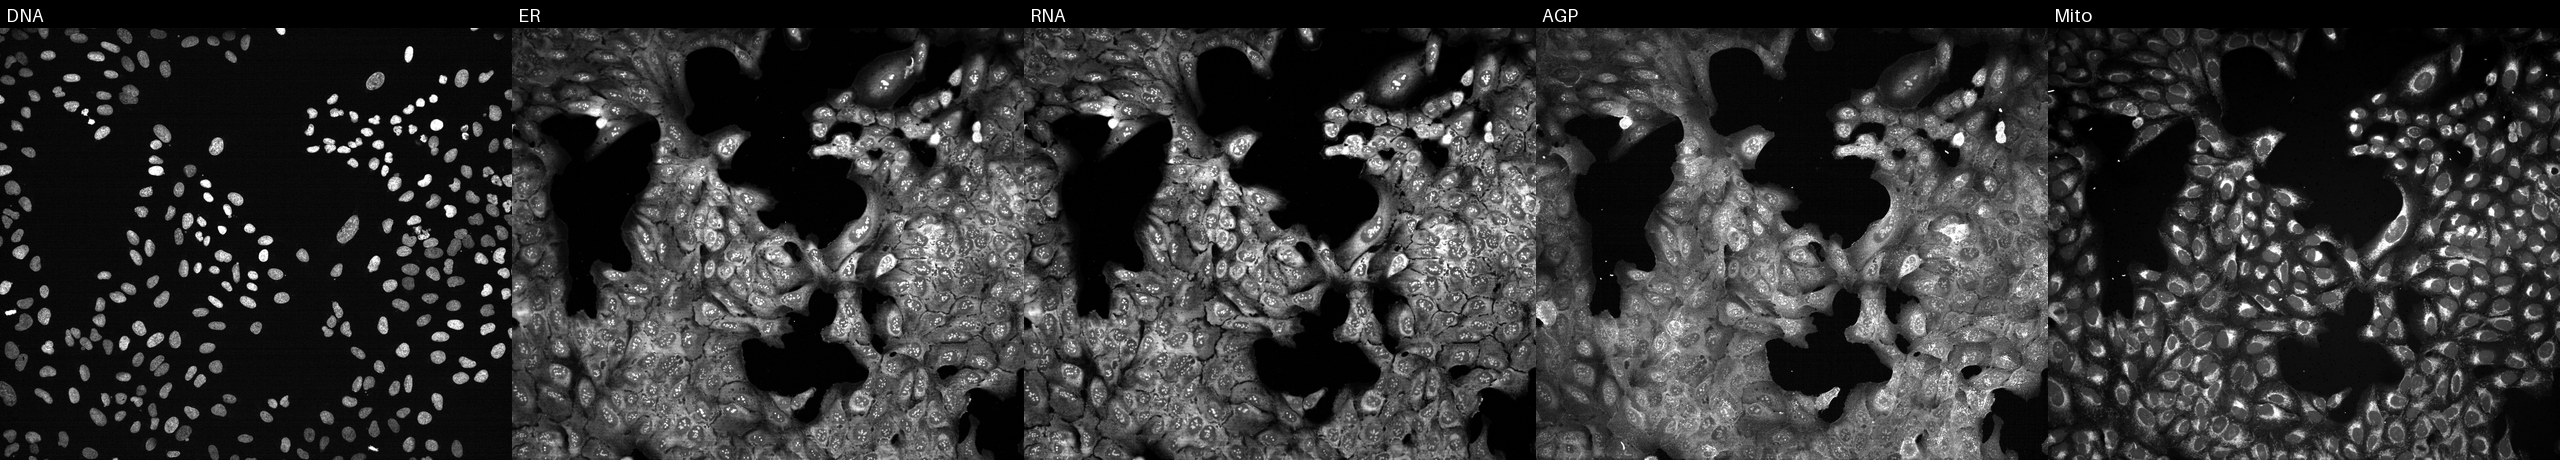
U2OS cells, Cell Painting assay, CRISPR-edited to disrupt PDE1C. Panels show, left to right, Hoechst 33342, concanavalin A, SYTO 14, phalloidin and WGA, MitoTracker. Each panel is percentile-stretched 16-bit fluorescence.